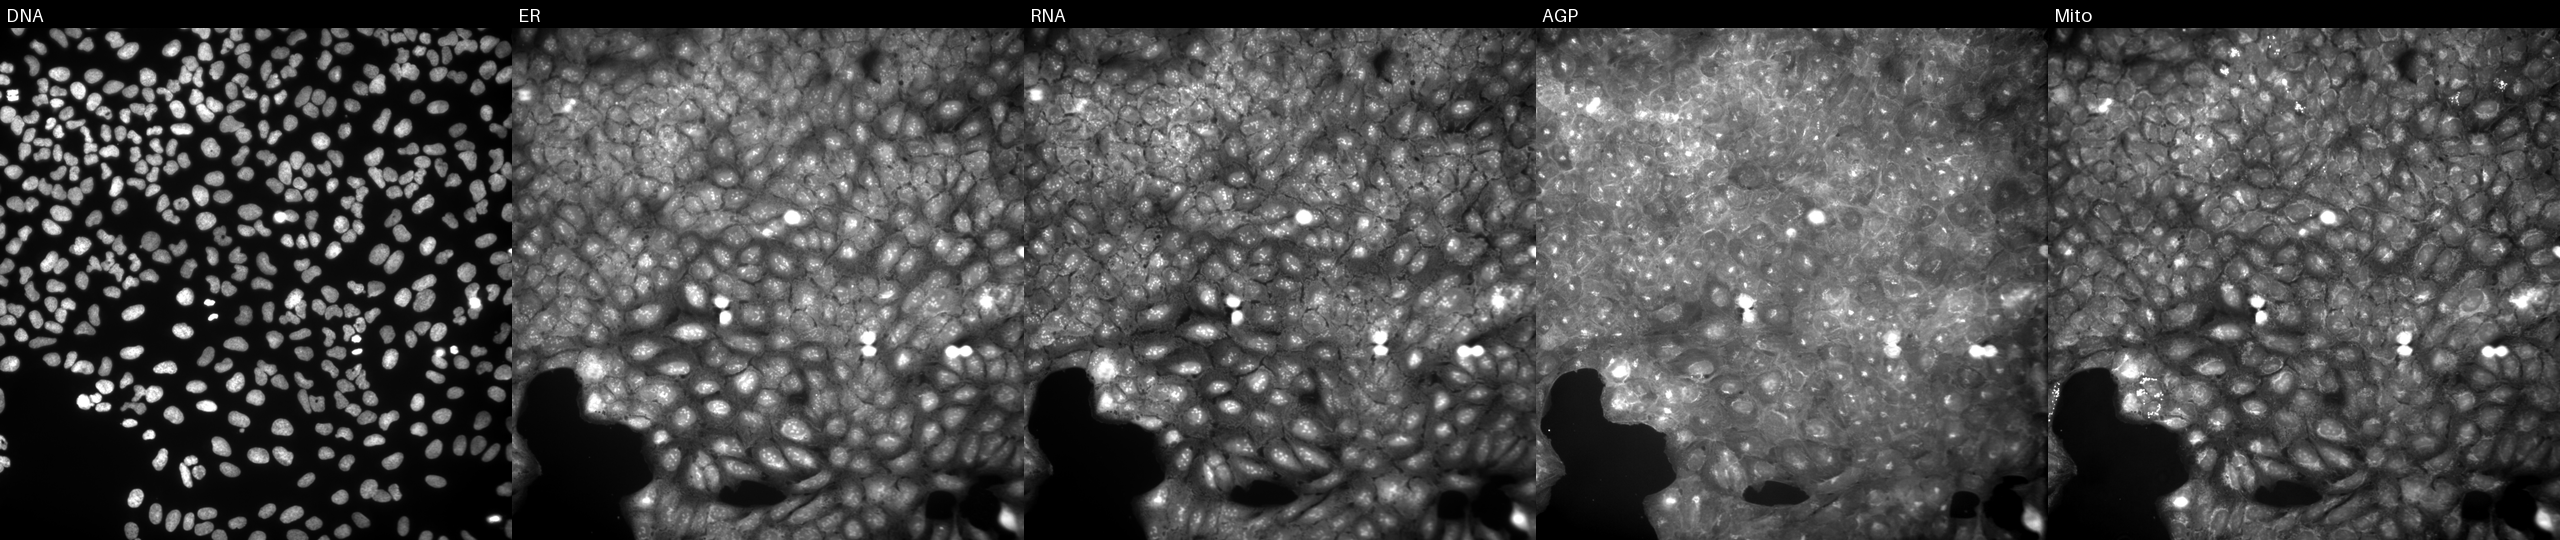
This image strip shows the five Cell Painting channels for a single field of U2OS cells exposed to a small-molecule compound (JUMP id JCP2022_080629). Panels show, left to right, DNA (nuclei); ER (endoplasmic reticulum); RNA (nucleoli and cytoplasmic RNA); AGP (actin cytoskeleton, Golgi, and plasma membrane); Mito (mitochondria).